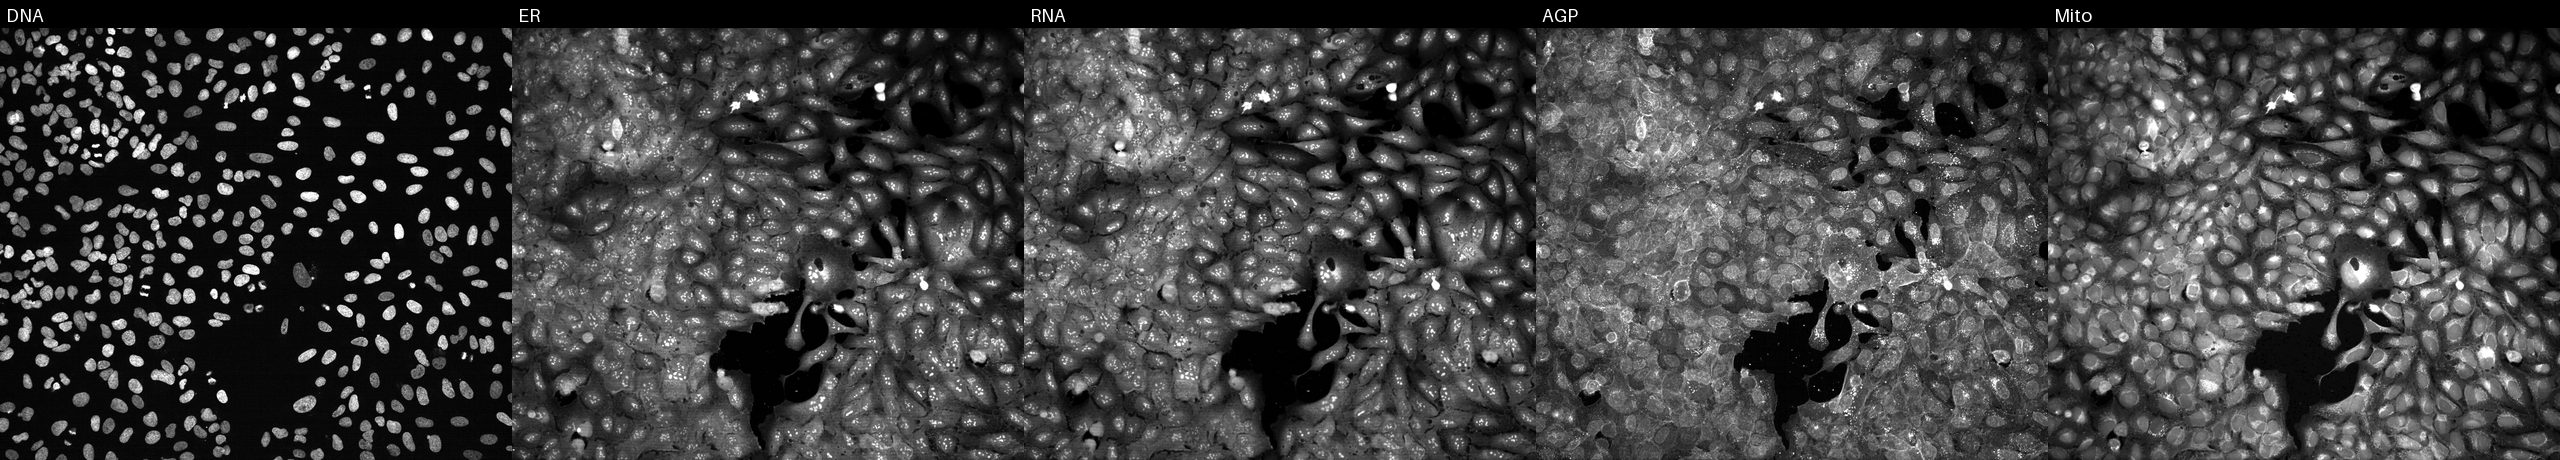
U2OS cells, Cell Painting assay, following CRISPR knockout of DRG2. Panels show, left to right, Hoechst 33342, concanavalin A, SYTO 14, phalloidin and WGA, MitoTracker. Each panel is percentile-stretched 16-bit fluorescence. Source 13, plate CP-CC9-R1-02, well P08.